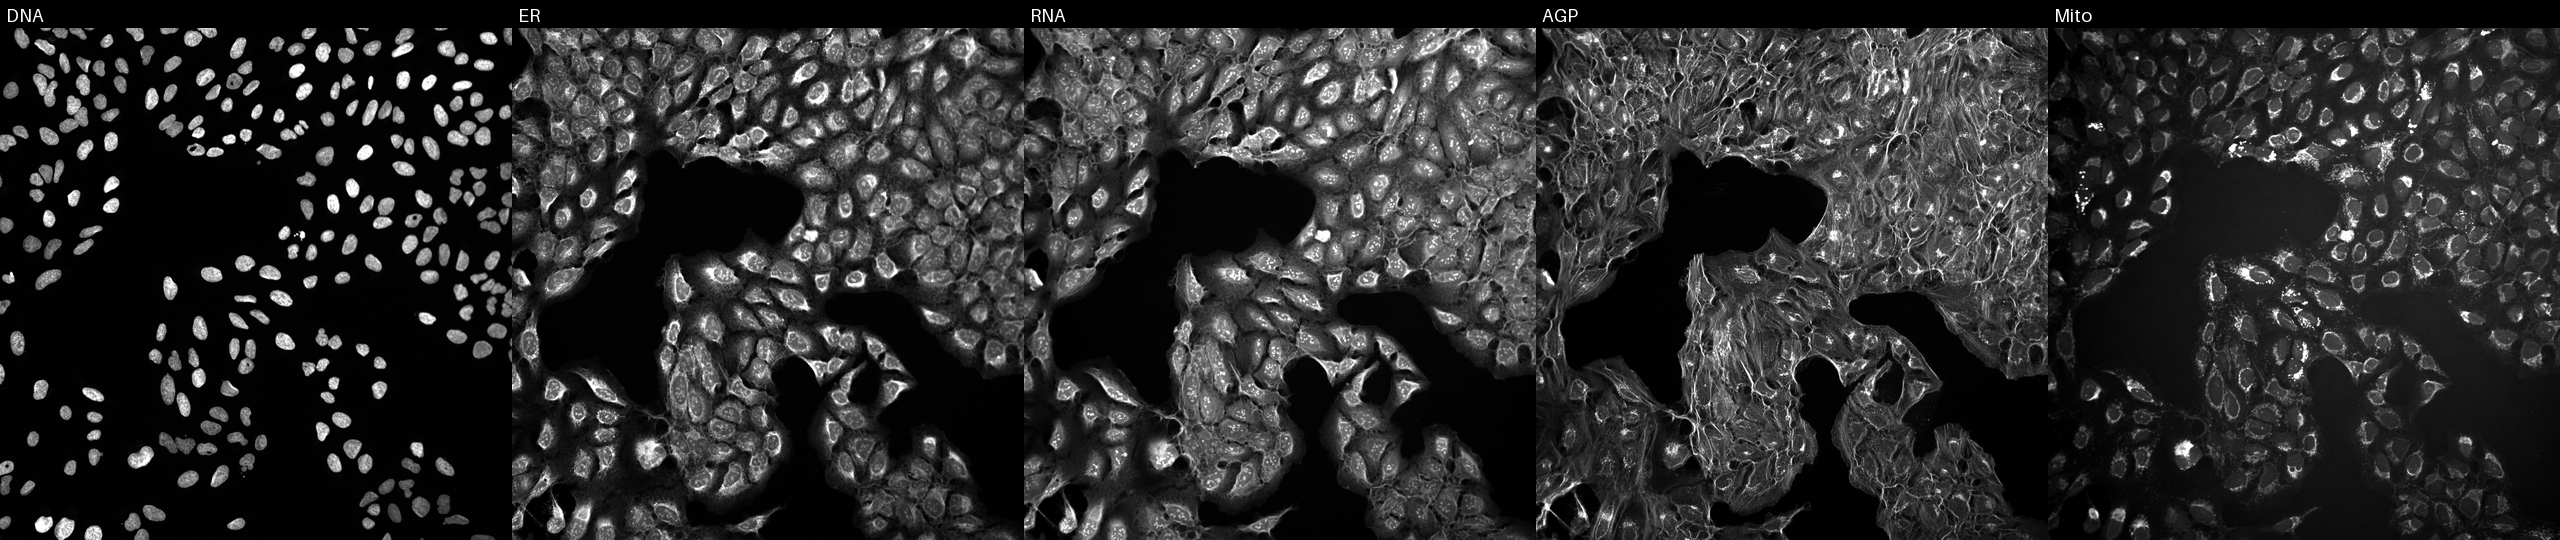
Panels show, left to right, Hoechst 33342, concanavalin A, SYTO 14, phalloidin and WGA, MitoTracker. U2OS osteosarcoma cells in an empty control well (no perturbation) (JUMP id JCP2022_999999). Cell Painting assay, JUMP-CP dataset. Source 10, plate Dest210531-152324, well N16.